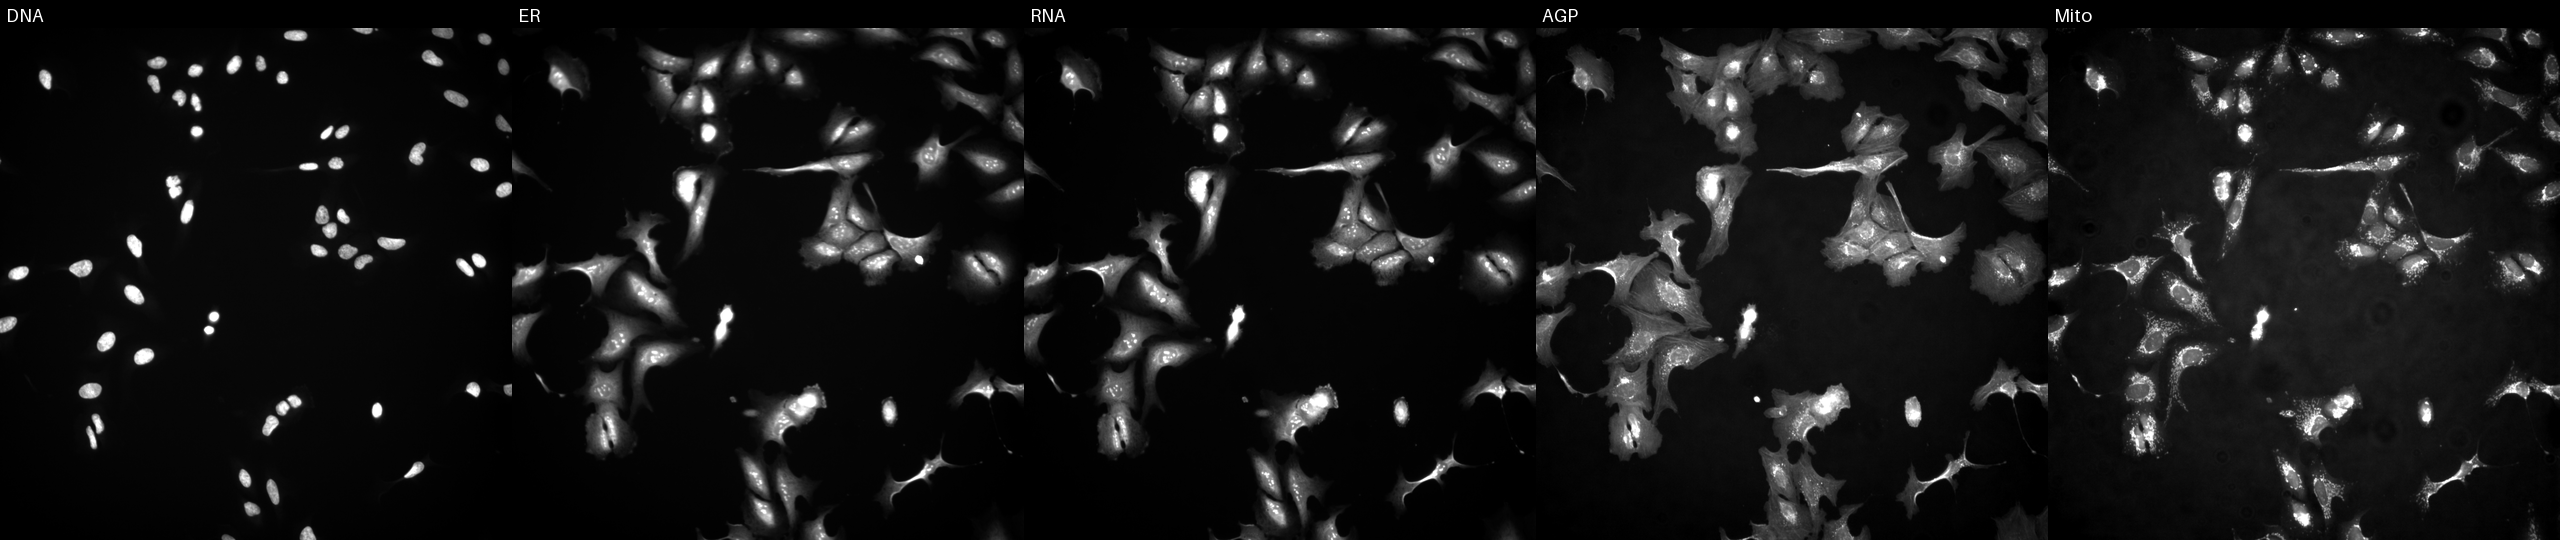
This image strip shows the five Cell Painting channels for a single field of U2OS cells overexpressing ZNF25 via ORF transduction (JUMP id JCP2022_912492). Channels (left→right): DNA (nuclei); ER (endoplasmic reticulum); RNA (nucleoli and cytoplasmic RNA); AGP (actin cytoskeleton, Golgi, and plasma membrane); Mito (mitochondria).